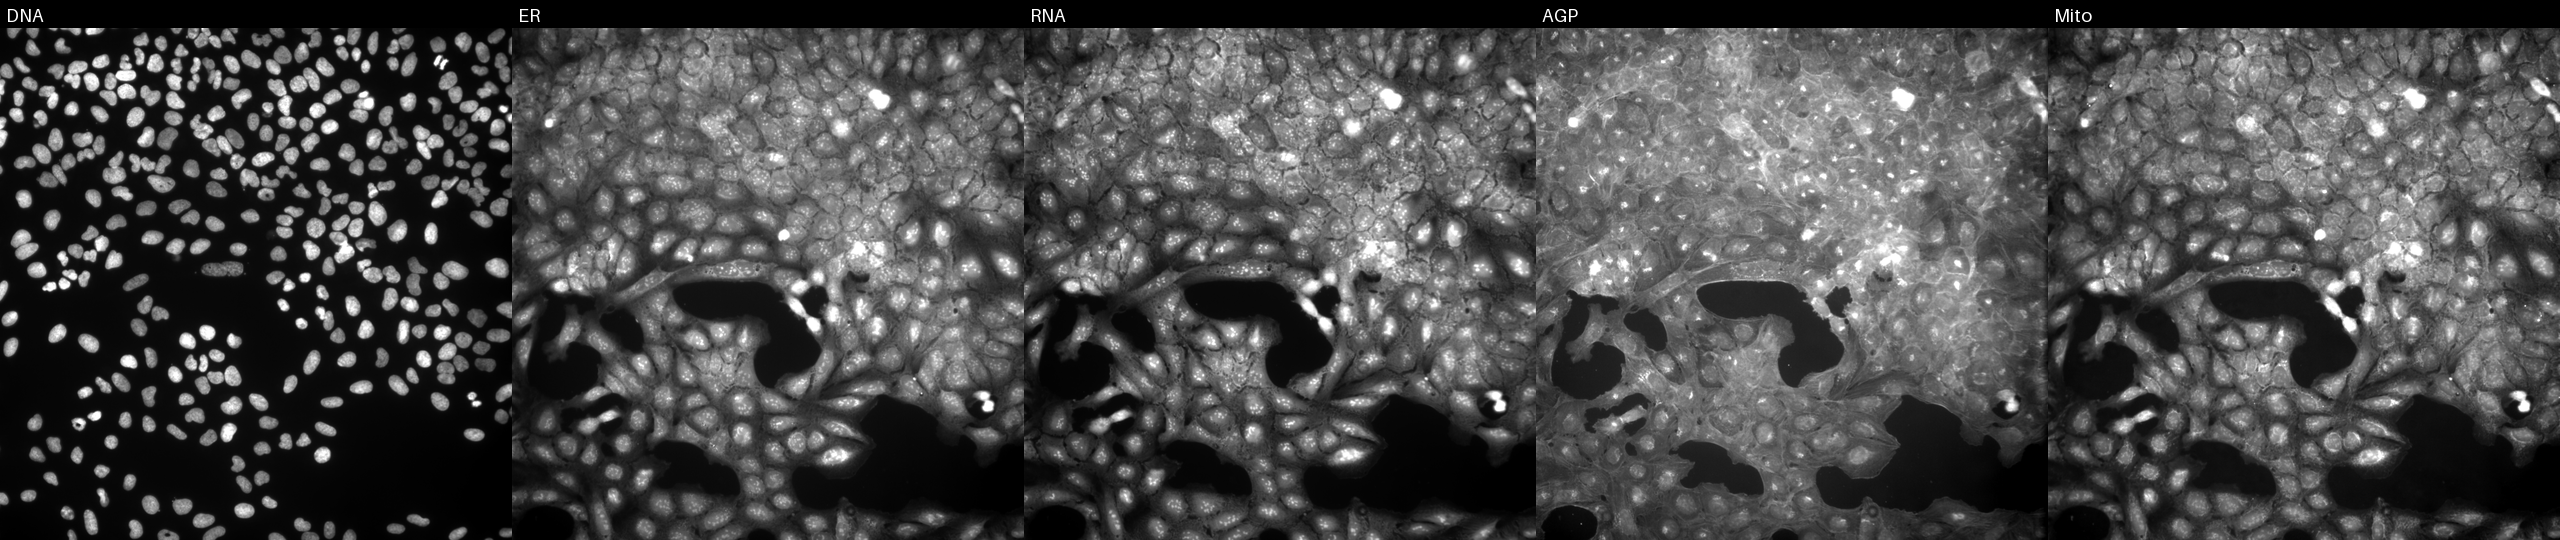
JUMP Cell Painting — COMPOUND plate. U2OS cells treated with a small-molecule compound (InChIKey YPIUMTPSSBKZKH-UHFFFAOYSA-N). The five panels, left to right, show DNA, ER, RNA, AGP, and Mito.